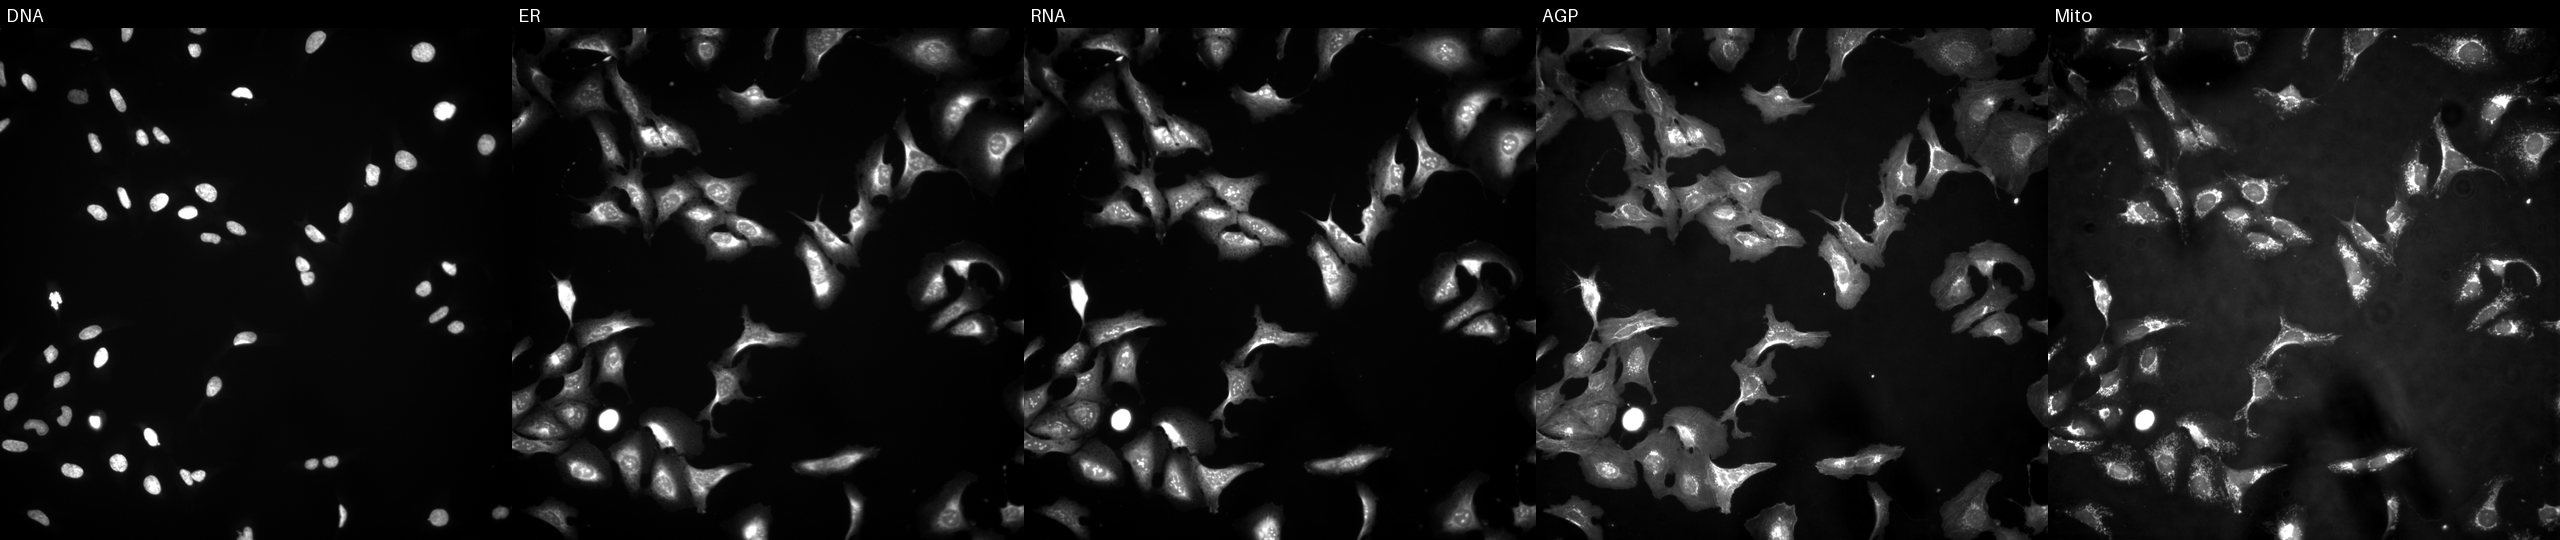
U2OS cells, Cell Painting assay, overexpressing MTMR14 via ORF transduction (JUMP id JCP2022_903703). The five panels, left to right, show DNA (nuclei); ER (endoplasmic reticulum); RNA (nucleoli and cytoplasmic RNA); AGP (actin cytoskeleton, Golgi, and plasma membrane); Mito (mitochondria). Each panel is percentile-stretched 16-bit fluorescence. Source 4, plate BR00121543, well A22.